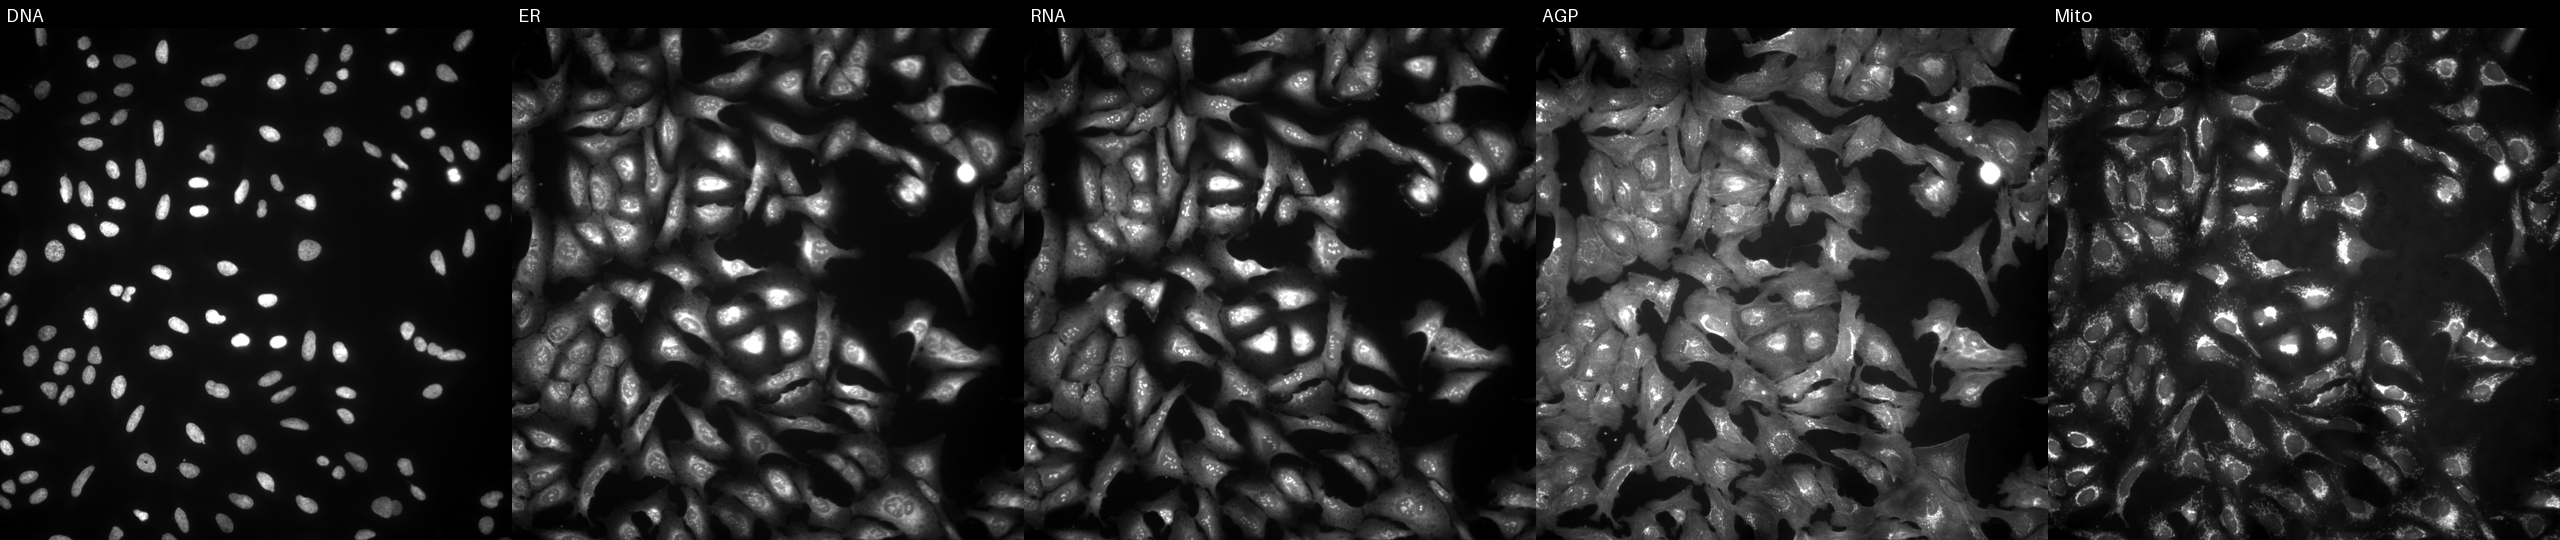
This image strip shows the five Cell Painting channels for a single field of U2OS cells with ZNF622 overexpressed (ORF) (JUMP id JCP2022_908680). Panels show, left to right, DNA, ER, RNA, AGP, and Mito.